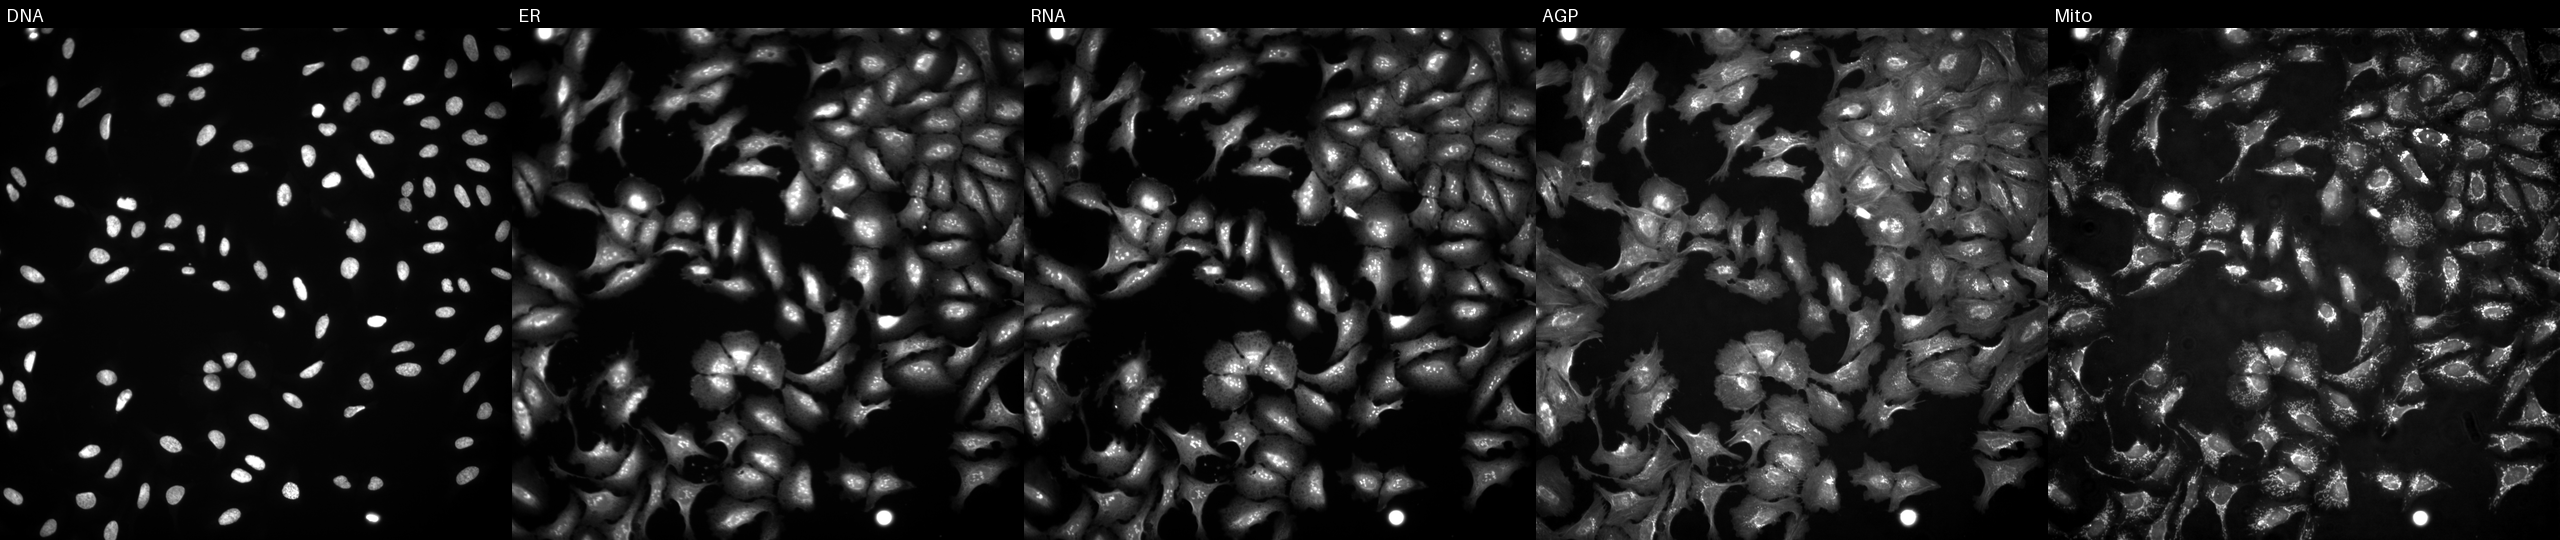
This image strip shows the five Cell Painting channels for a single field of U2OS cells transduced with an ORF construct for EIF4EBP3. Panels show, left to right, DNA (nuclei); ER (endoplasmic reticulum); RNA (nucleoli and cytoplasmic RNA); AGP (actin cytoskeleton, Golgi, and plasma membrane); Mito (mitochondria). Source 4, plate BR00124787, well E03.